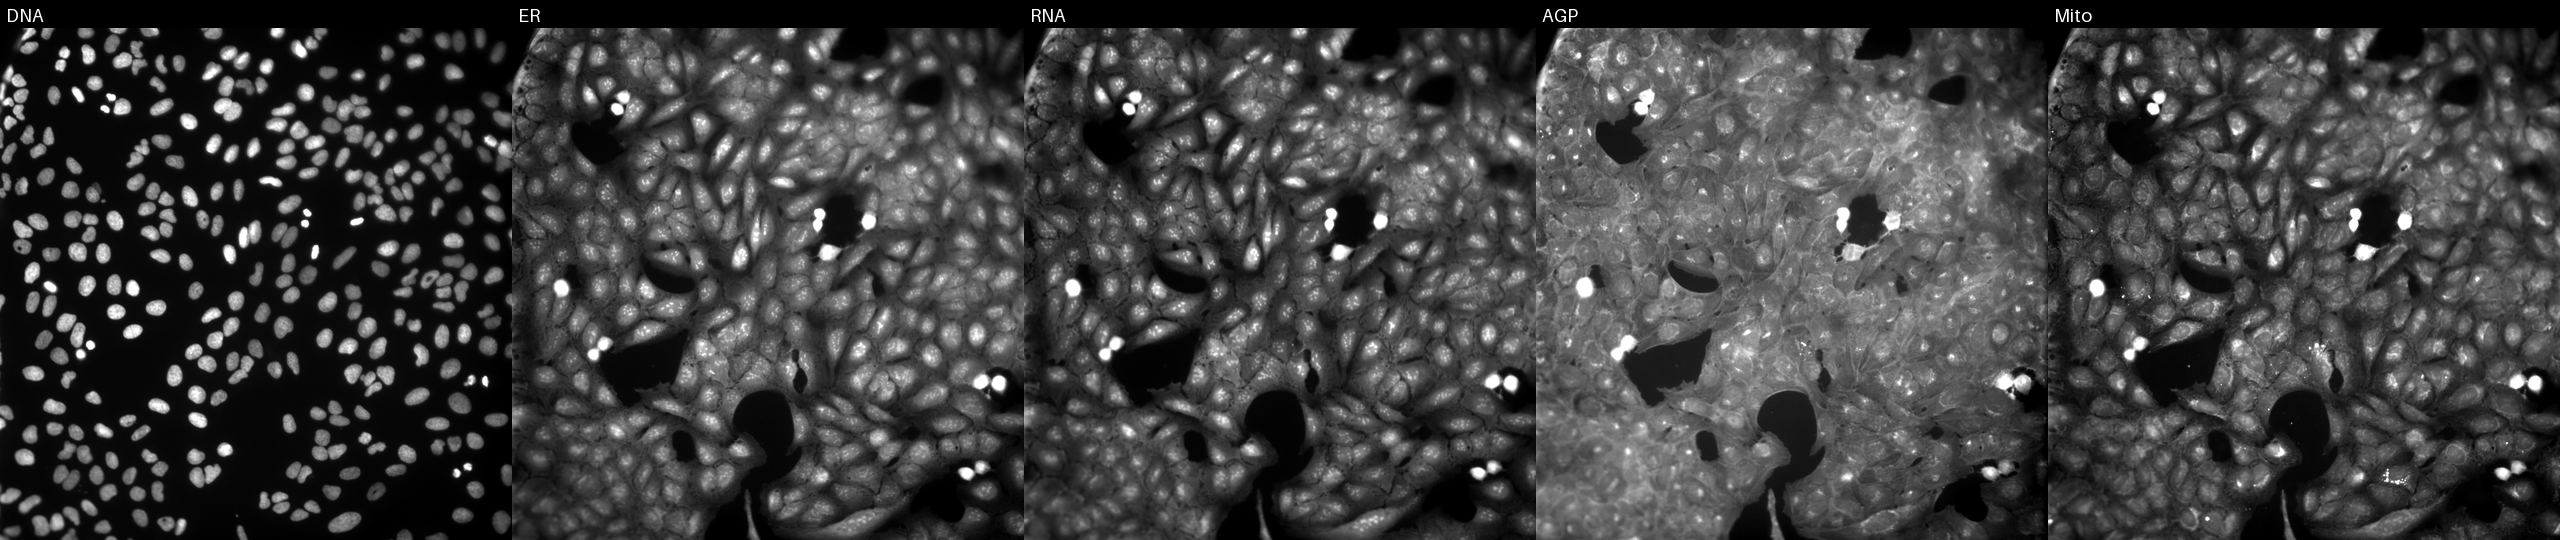
The five panels, left to right, show DNA, ER, RNA, AGP, and Mito. U2OS osteosarcoma cells perturbed with a small-molecule compound. Cell Painting assay, JUMP-CP dataset.